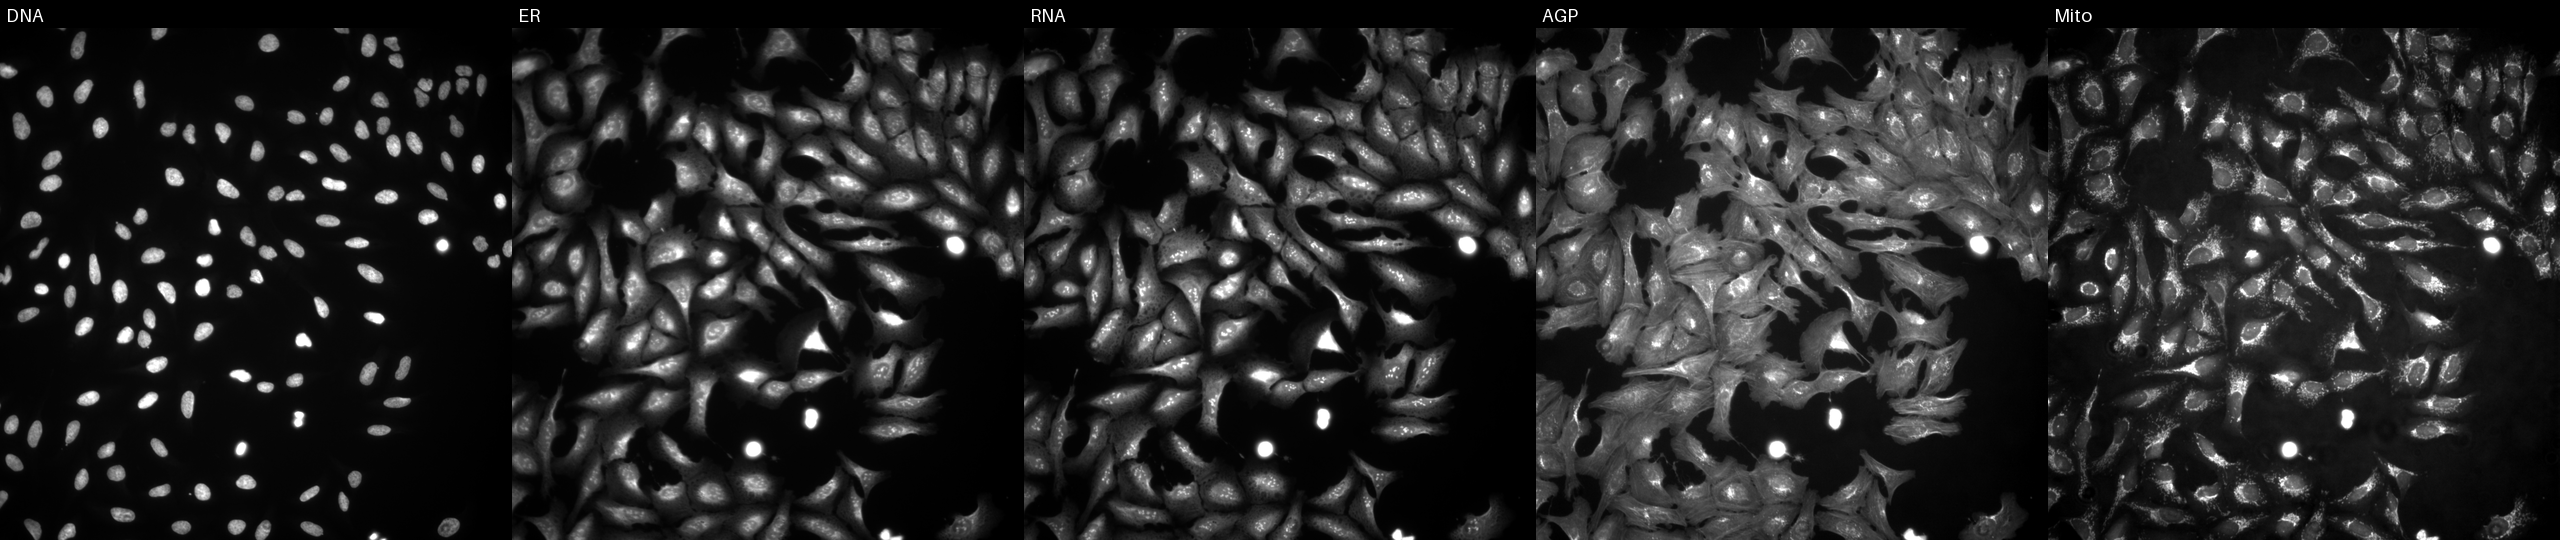
JUMP Cell Painting — ORF plate. U2OS cells with ARHGEF18 overexpressed (ORF) (JUMP id JCP2022_910938). Channels (left→right): DNA, ER, RNA, AGP, and Mito.